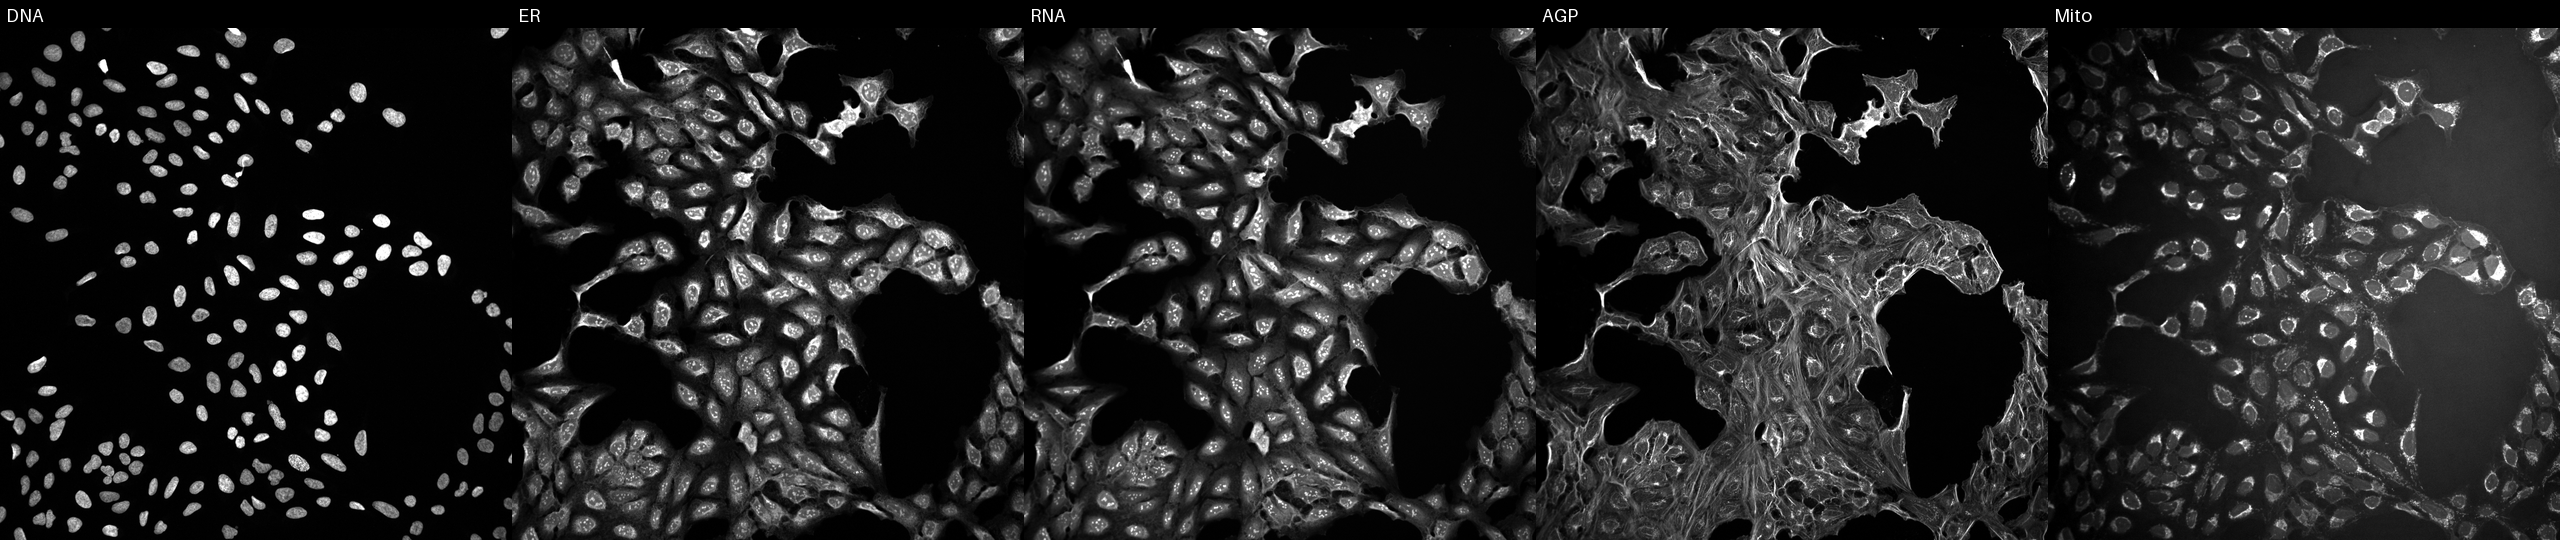
This image strip shows the five Cell Painting channels for a single field of U2OS cells exposed to a small-molecule compound (InChIKey NYNZQNWKBKUAII-UHFFFAOYSA-N). From left to right: DNA (nuclei); ER (endoplasmic reticulum); RNA (nucleoli and cytoplasmic RNA); AGP (actin cytoskeleton, Golgi, and plasma membrane); Mito (mitochondria).